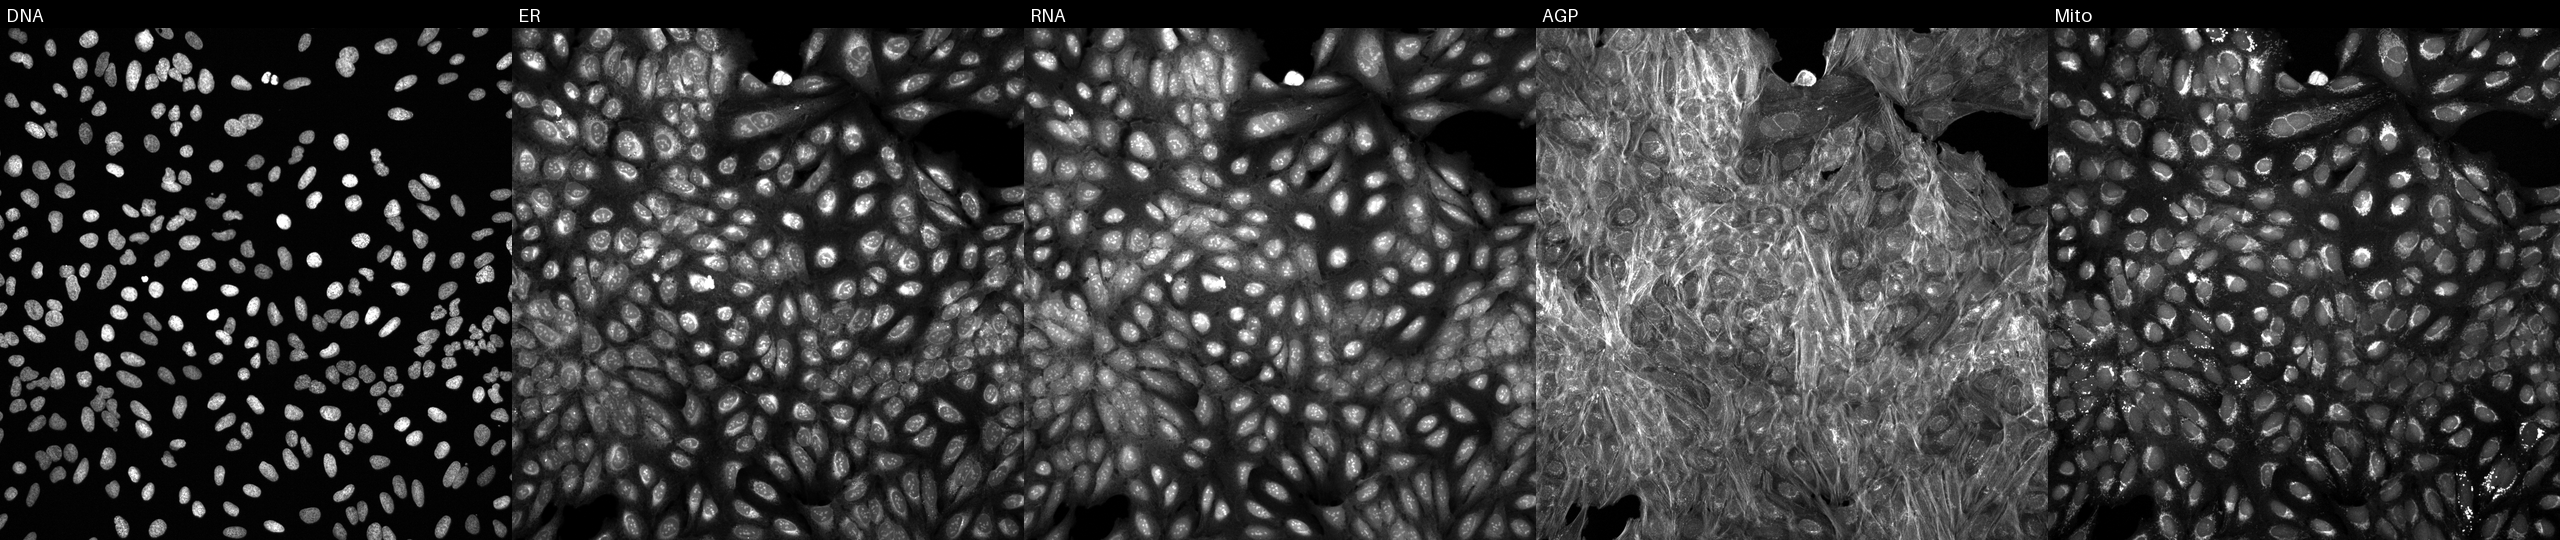
JUMP Cell Painting — TARGET2 plate. U2OS cells treated with DMSO vehicle only (negative control). From left to right: DNA (nuclei); ER (endoplasmic reticulum); RNA (nucleoli and cytoplasmic RNA); AGP (actin cytoskeleton, Golgi, and plasma membrane); Mito (mitochondria).